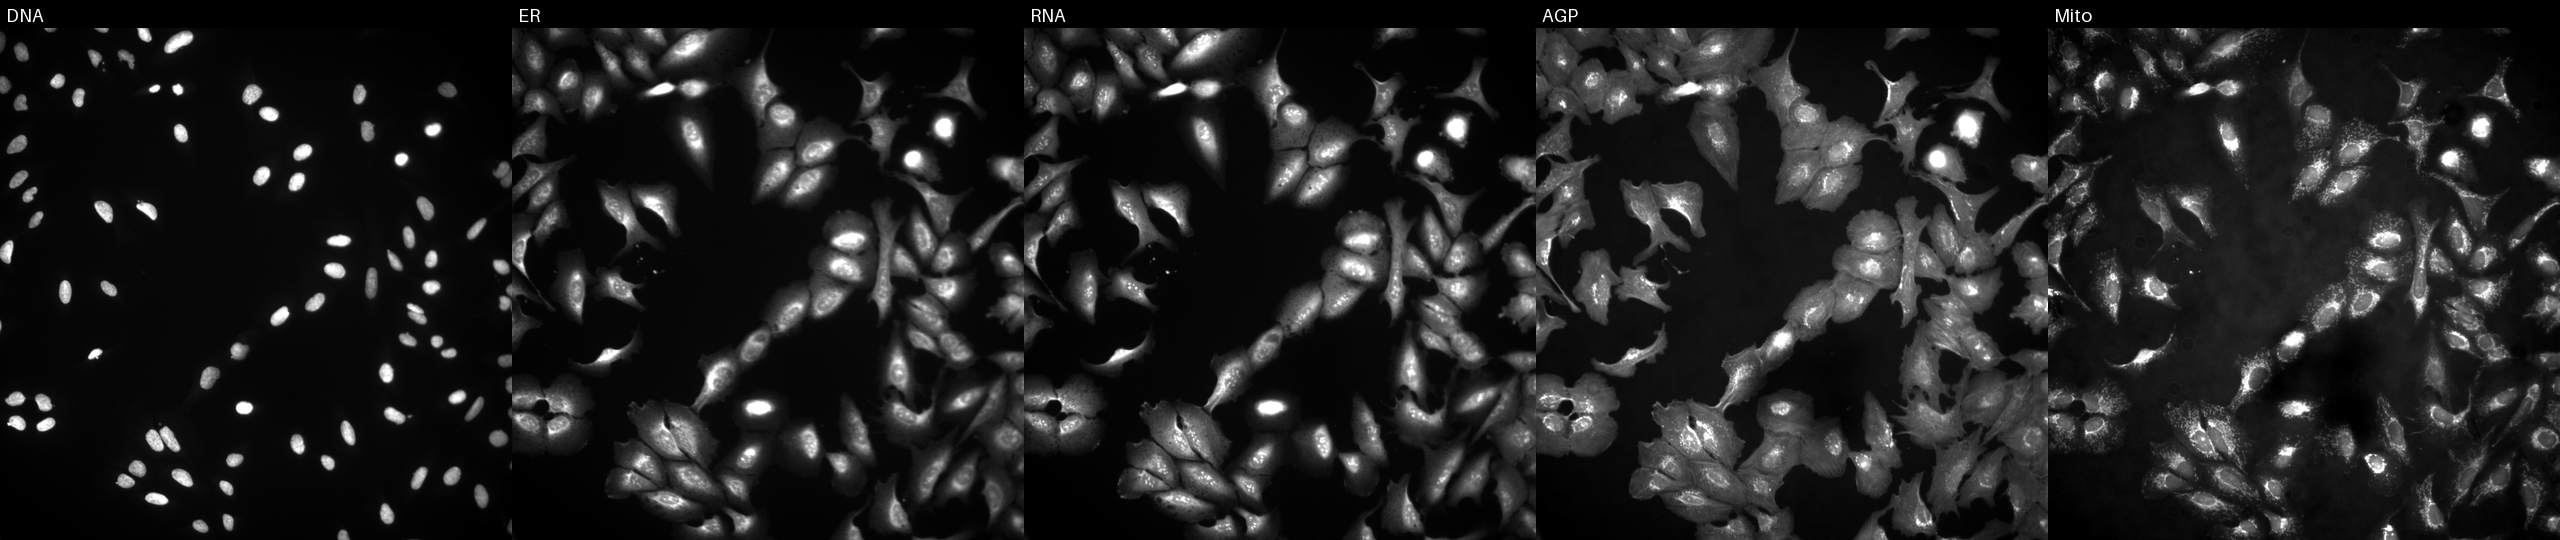
Five-channel Cell Painting image of U2OS cells with ALG1L overexpressed (ORF). From left to right: DNA, ER, RNA, AGP, and Mito.